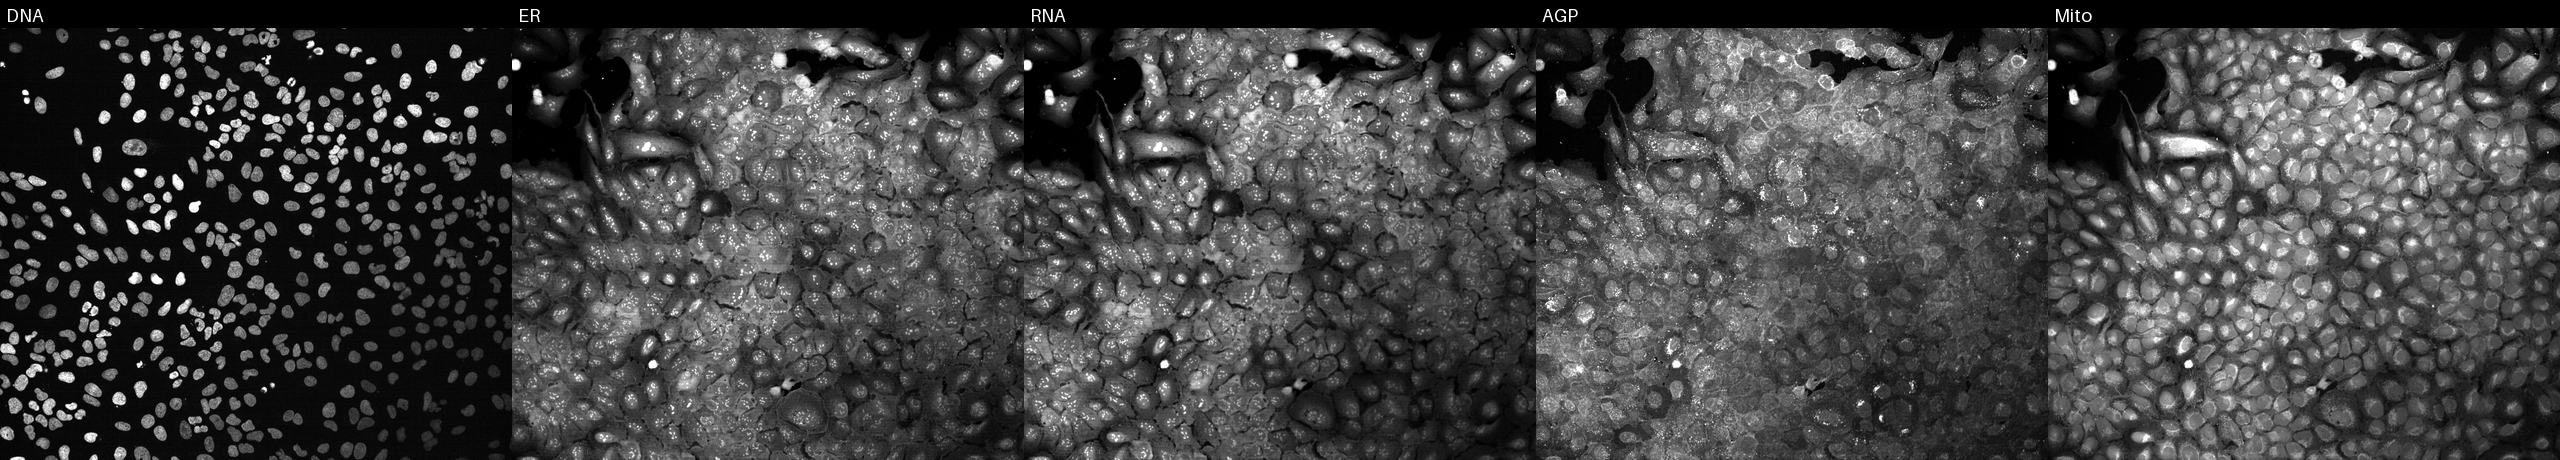
Five-channel Cell Painting image of U2OS cells following CRISPR knockout of CYP26A1 (JUMP id JCP2022_801627). Channels (left→right): Hoechst 33342, concanavalin A, SYTO 14, phalloidin and WGA, MitoTracker. Source 13, plate CP-CC9-R1-02, well L21.